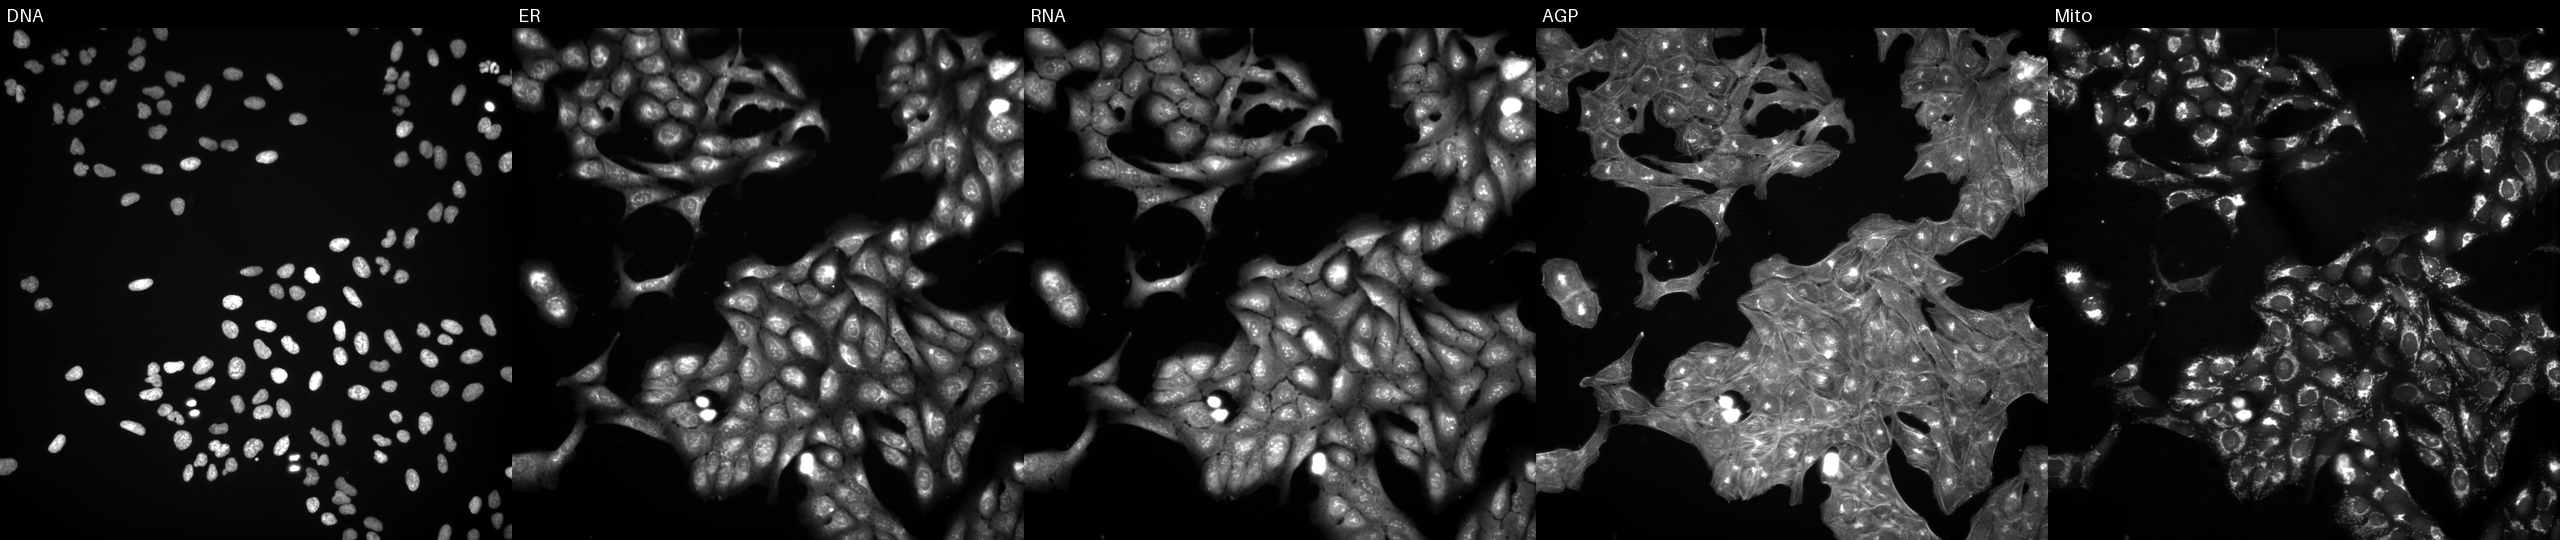
Five-channel Cell Painting image of U2OS cells exposed to a small-molecule compound (InChIKey RIJLVEAXPNLDTC-UHFFFAOYSA-N) (JUMP id JCP2022_078581). Panels show, left to right, DNA (nuclei); ER (endoplasmic reticulum); RNA (nucleoli and cytoplasmic RNA); AGP (actin cytoskeleton, Golgi, and plasma membrane); Mito (mitochondria).